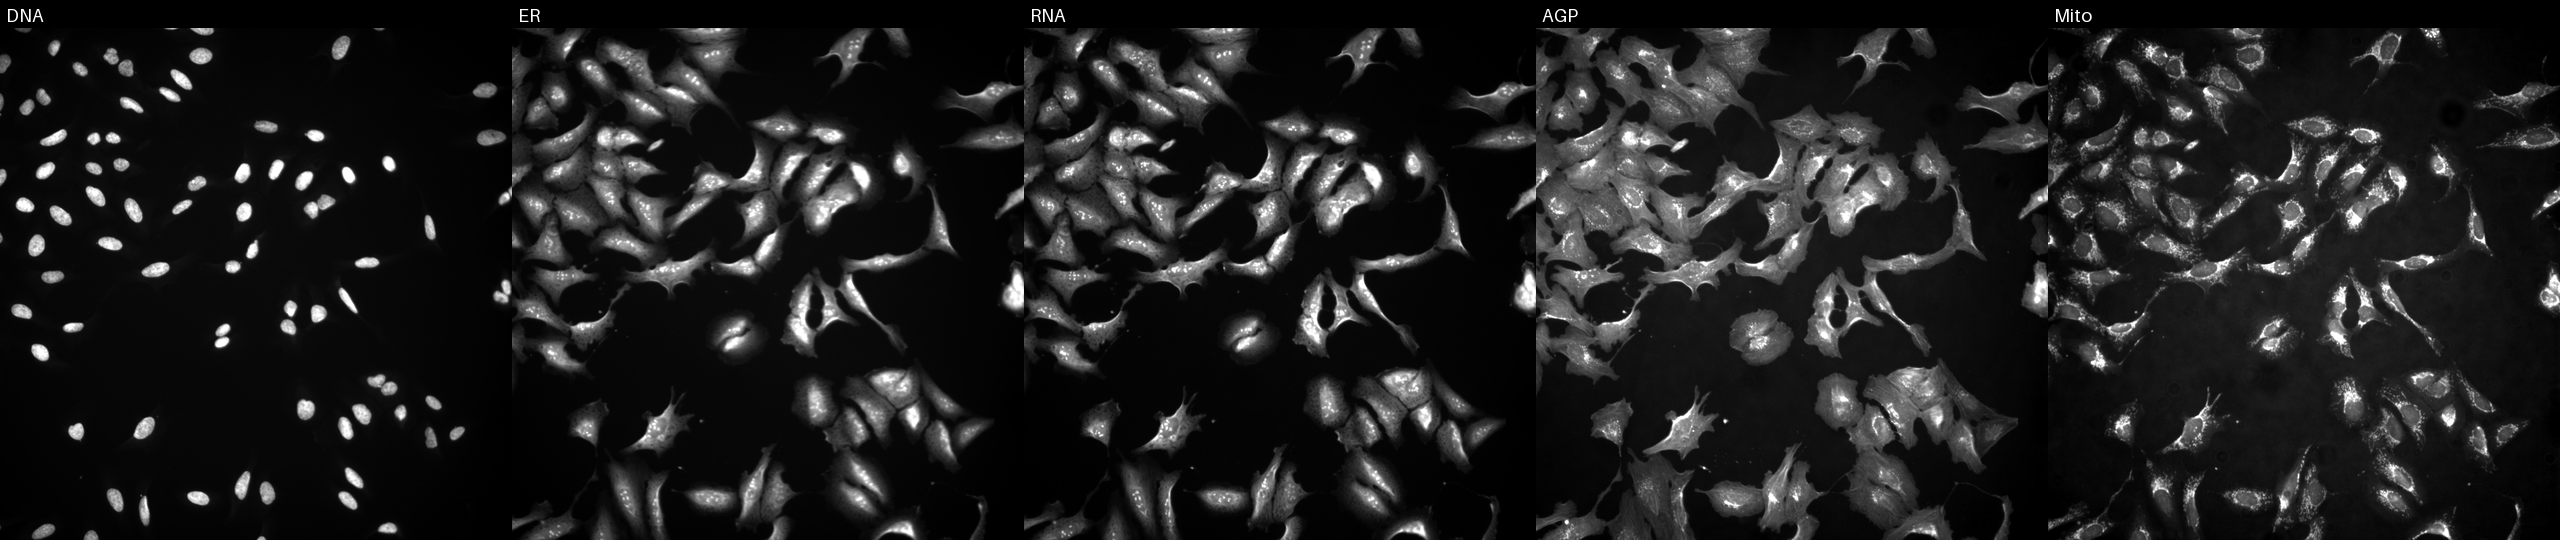
High-content fluorescence microscopy (Cell Painting). Cell line: U2OS. Perturbation: with CD2BP2 overexpressed (ORF) (JUMP id JCP2022_902270). The five panels, left to right, show DNA, ER, RNA, AGP, and Mito. Source 4, plate BR00117035, well M11.